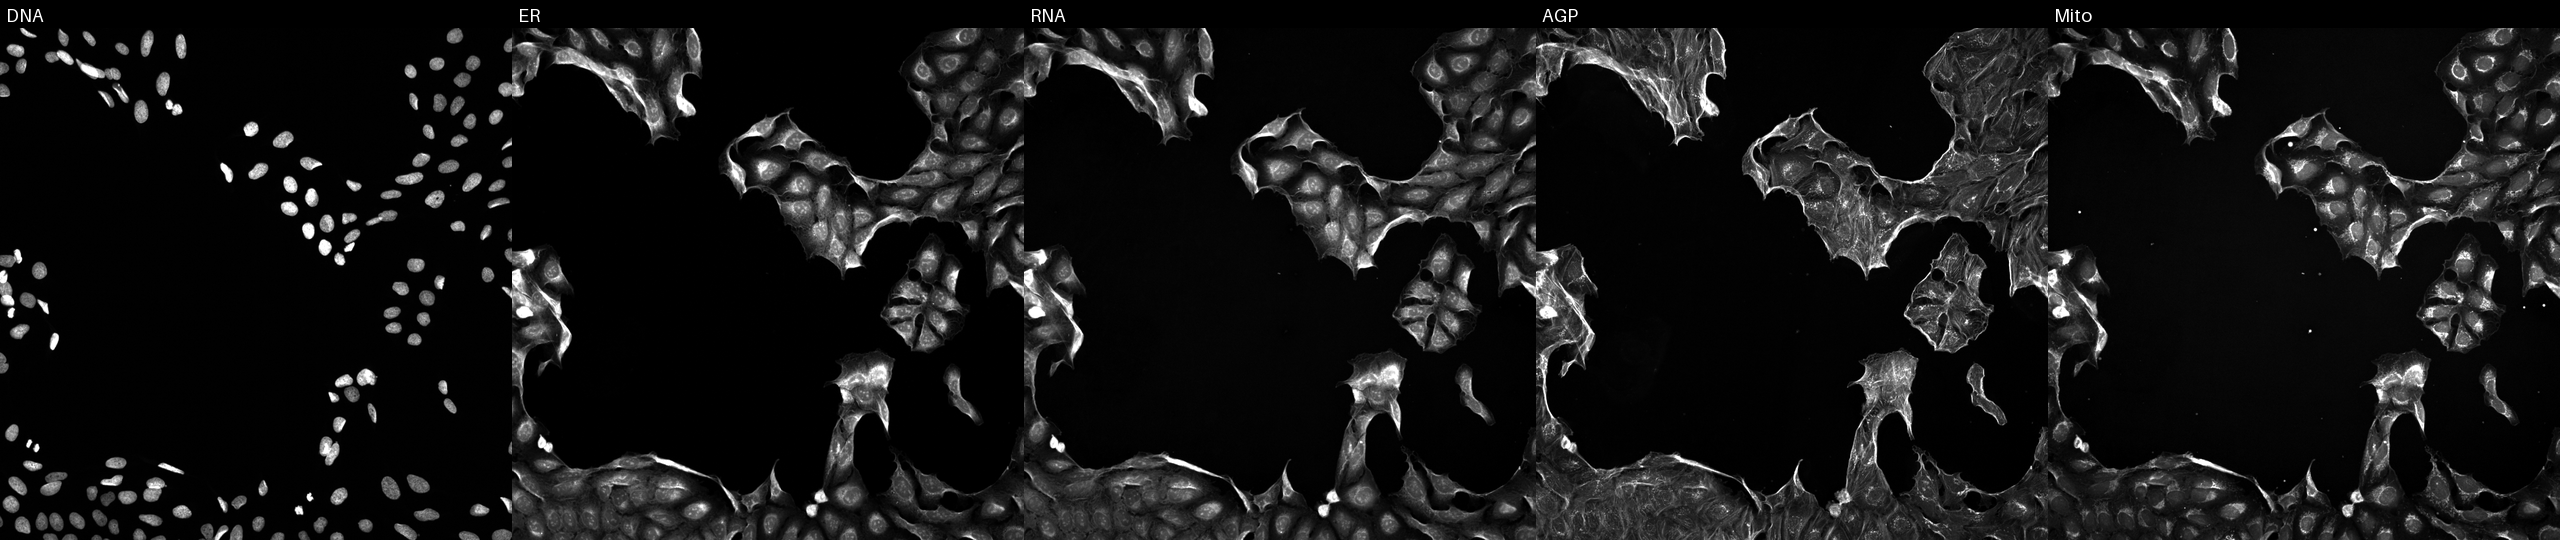
This image strip shows the five Cell Painting channels for a single field of U2OS cells exposed to DMSO alone as a negative control. From left to right: DNA, ER, RNA, AGP, and Mito.